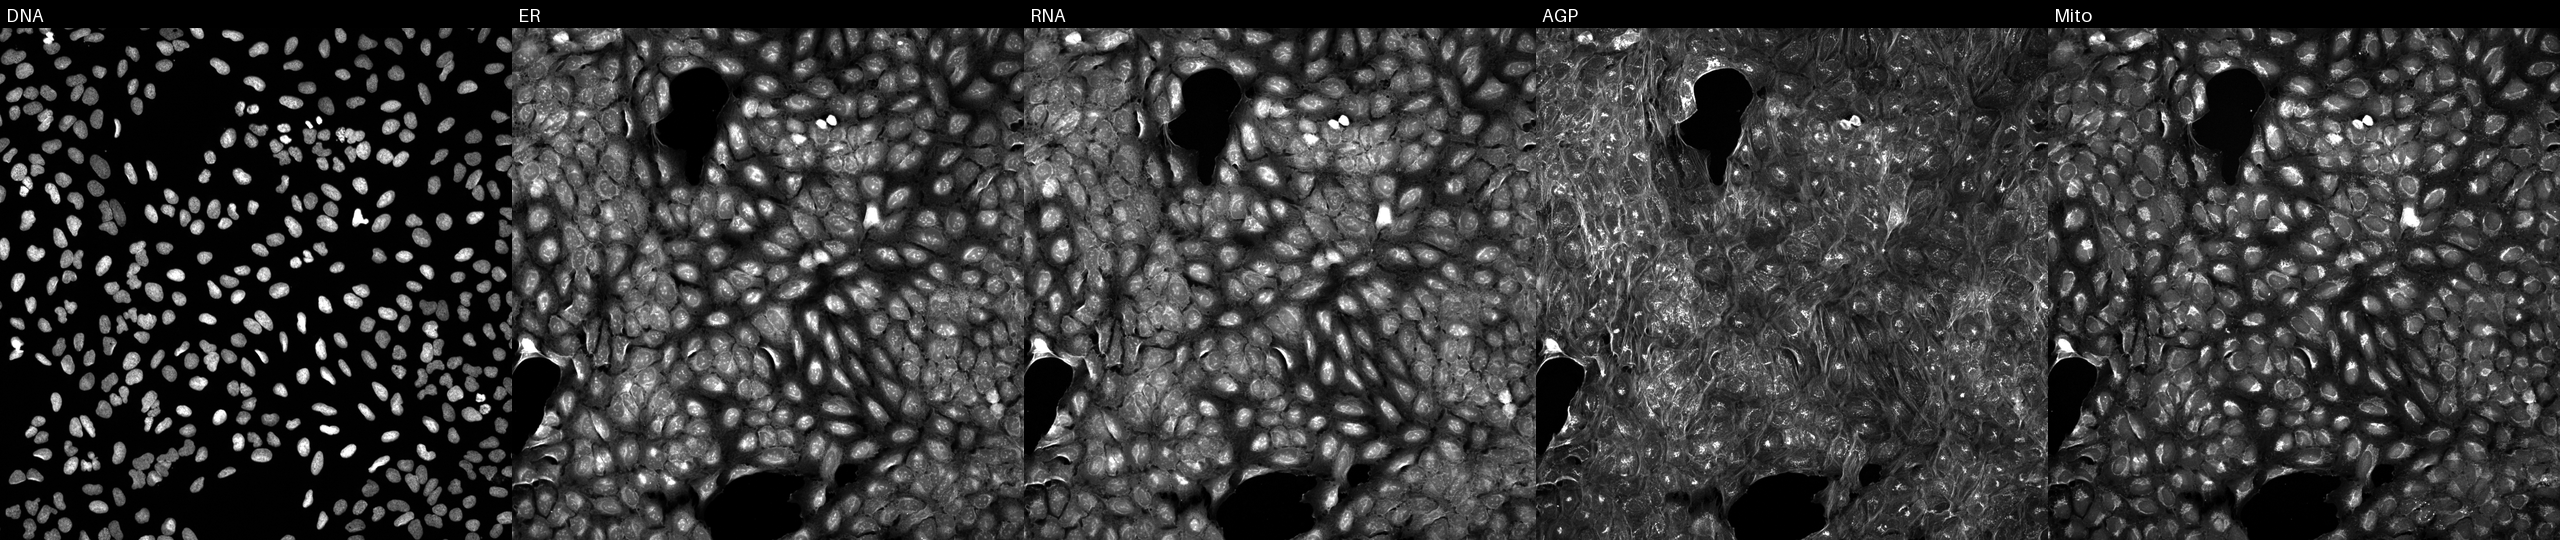
Five-channel Cell Painting image of U2OS cells exposed to a small-molecule compound (InChIKey FCDGCTJKDHAPNC-UHFFFAOYSA-N) (JUMP id JCP2022_019685). Channels (left→right): Hoechst 33342, concanavalin A, SYTO 14, phalloidin and WGA, MitoTracker.